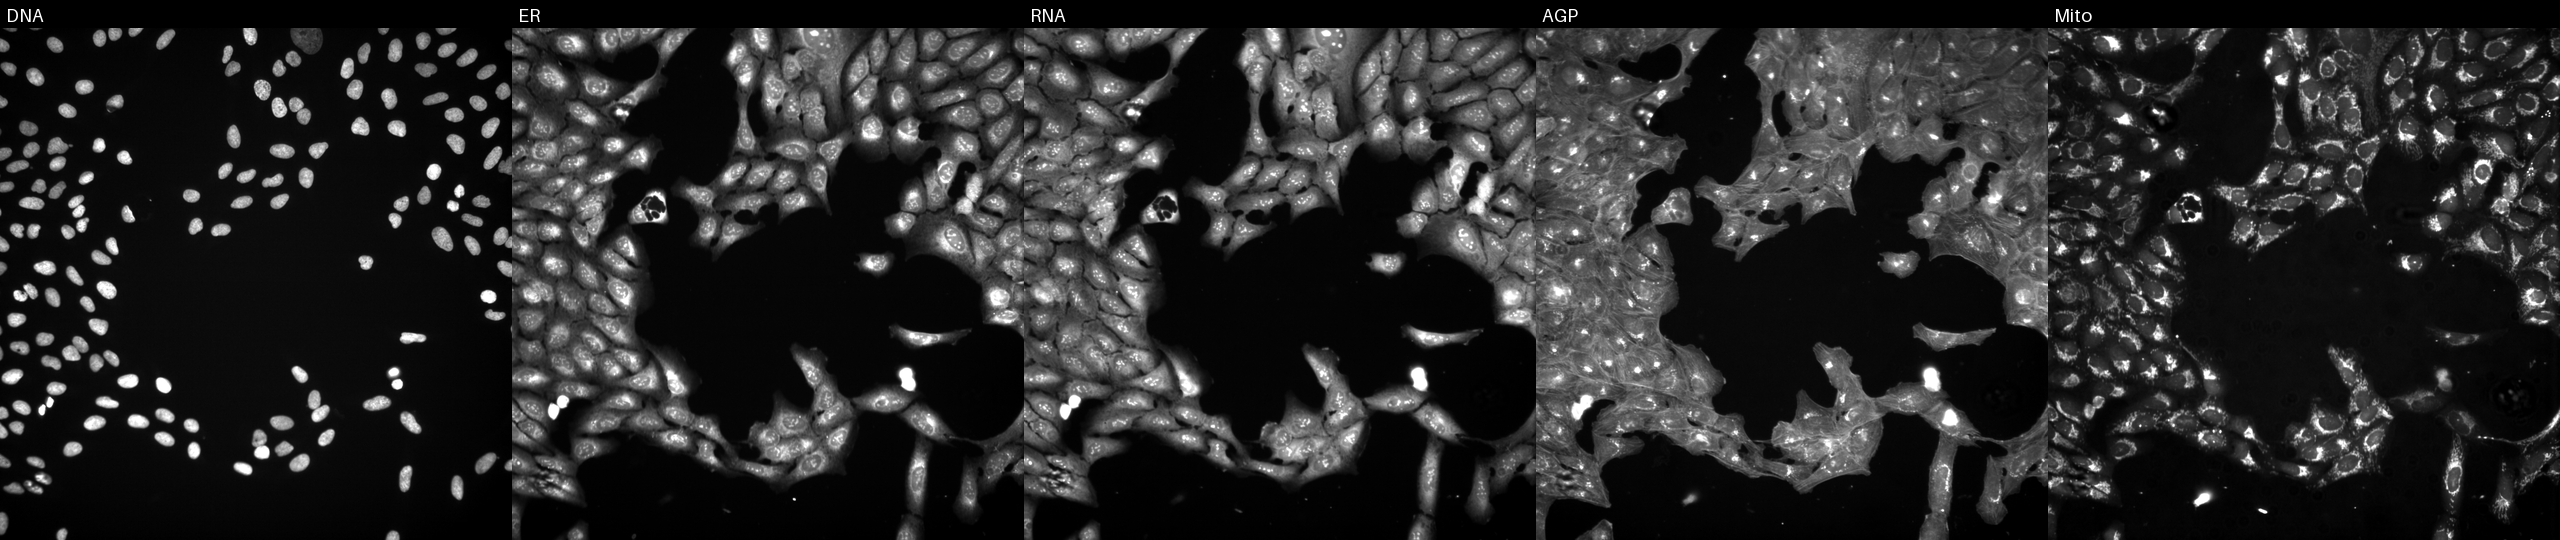
JUMP Cell Painting — COMPOUND plate. U2OS cells perturbed with a small-molecule compound (InChIKey JVXLDLGKWKIVSS-UHFFFAOYSA-N). From left to right: DNA (nuclei); ER (endoplasmic reticulum); RNA (nucleoli and cytoplasmic RNA); AGP (actin cytoskeleton, Golgi, and plasma membrane); Mito (mitochondria). Source 3, plate BR5867a3, well C21.